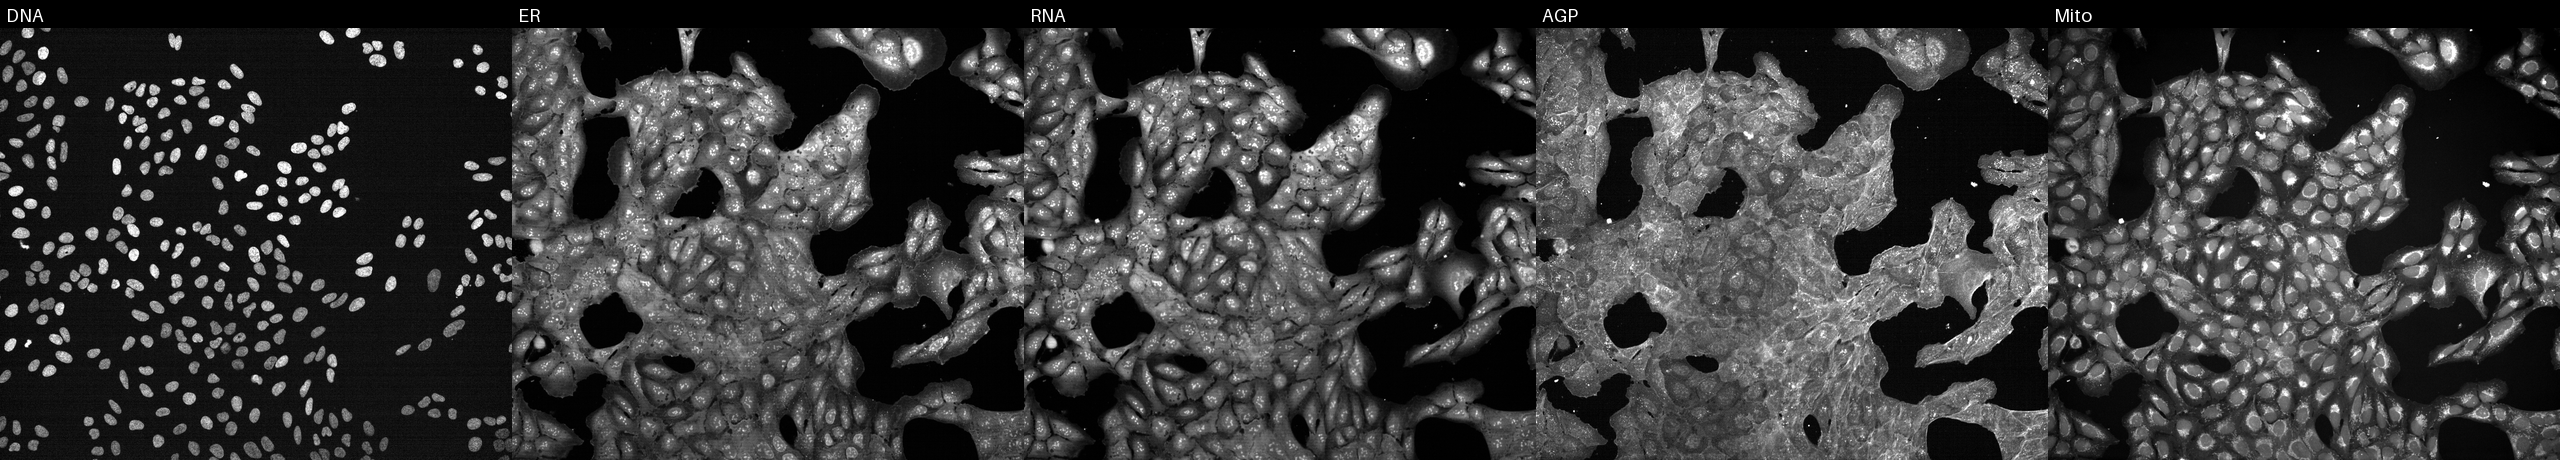
High-content fluorescence microscopy (Cell Painting). Cell line: U2OS. Perturbation: exposed to a small-molecule compound (InChIKey WATNXVHKRRTUFK-UHFFFAOYSA-N) [SMILES: CCCC(CCC)C(=O)NCc1ccc2c(cnn2-c2ccccc2OC)c1] (JUMP id JCP2022_097564). From left to right: Hoechst 33342, concanavalin A, SYTO 14, phalloidin and WGA, MitoTracker.